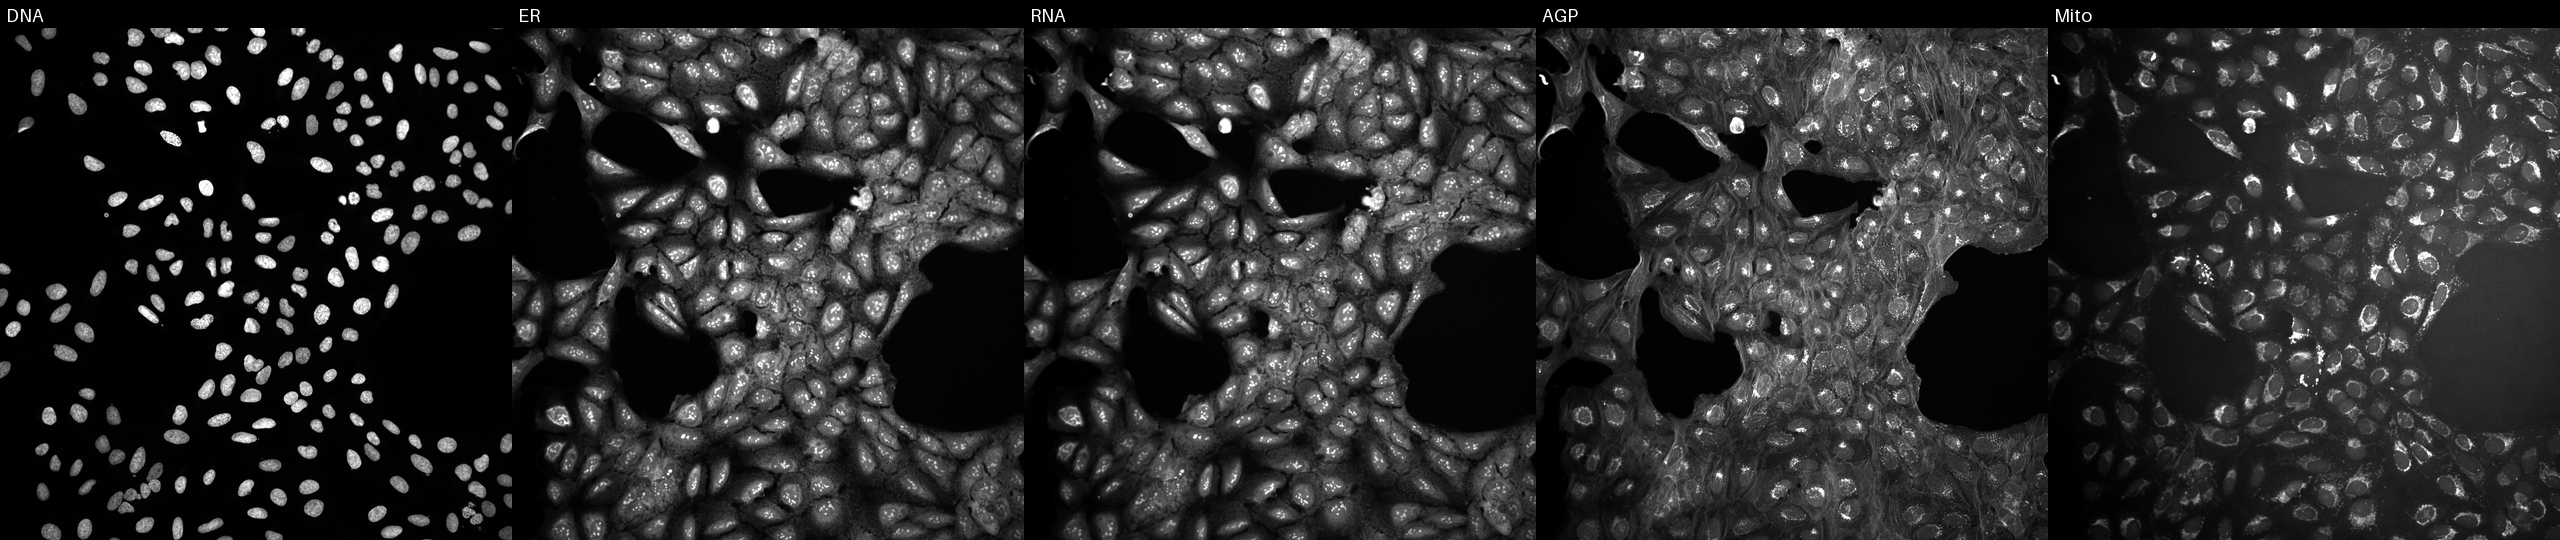
U2OS cells, Cell Painting assay, untreated (empty-well control) (JUMP id JCP2022_999999). From left to right: DNA, ER, RNA, AGP, and Mito. Each panel is percentile-stretched 16-bit fluorescence. Source 10, plate Dest210531-152149, well E21.